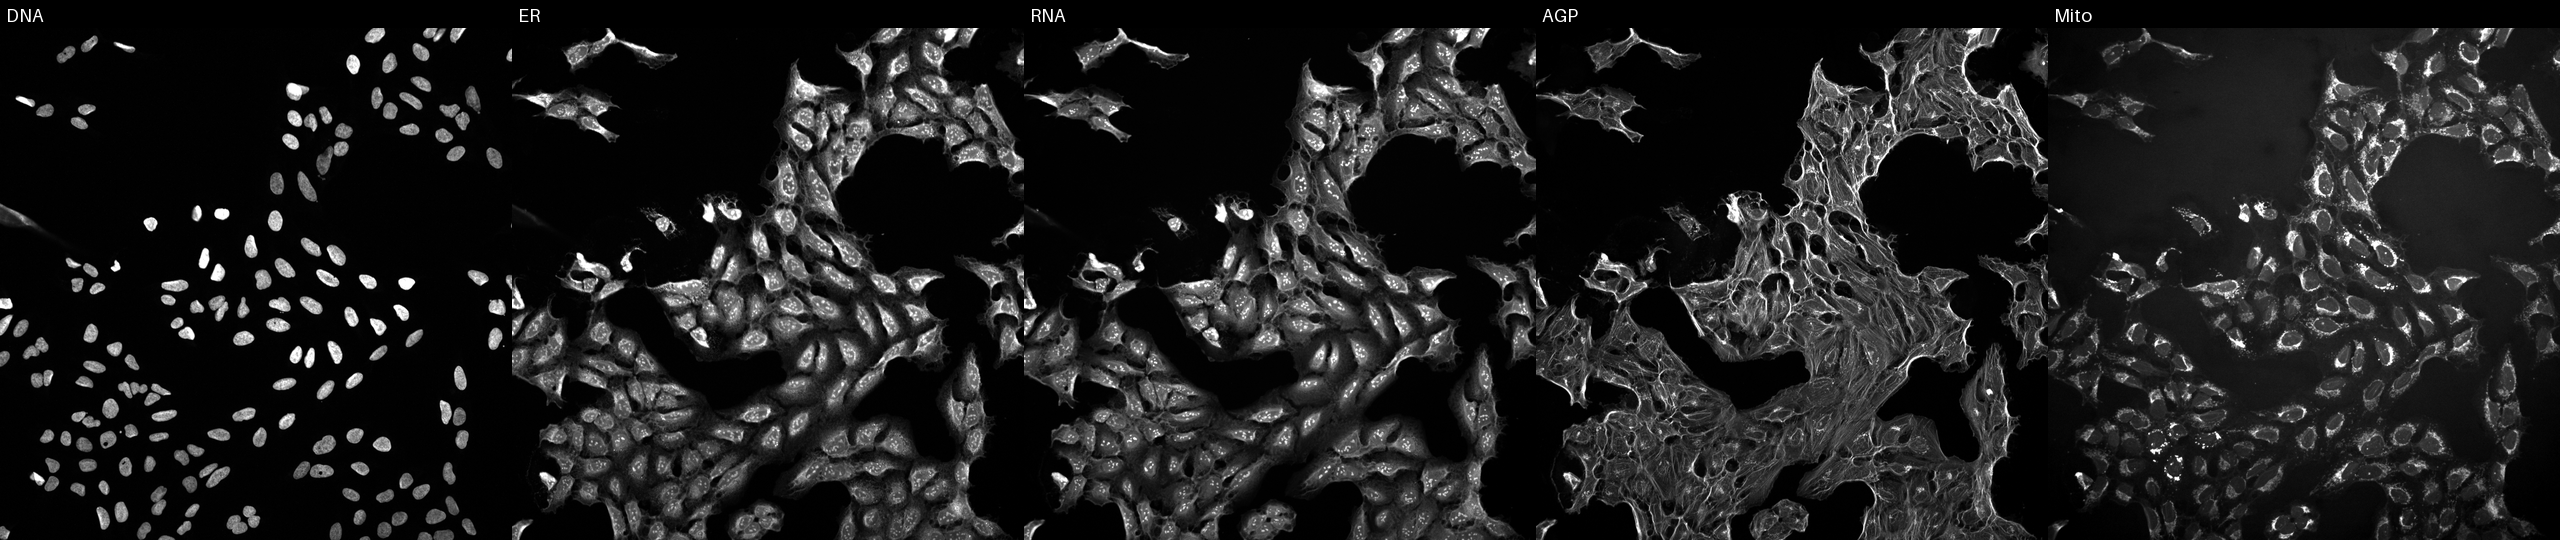
High-content fluorescence microscopy (Cell Painting). Cell line: U2OS. Perturbation: perturbed with a small-molecule compound (InChIKey WDENQIQQYWYTPO-UHFFFAOYSA-N) (JUMP id JCP2022_097998). Channels (left→right): DNA (nuclei); ER (endoplasmic reticulum); RNA (nucleoli and cytoplasmic RNA); AGP (actin cytoskeleton, Golgi, and plasma membrane); Mito (mitochondria). Source 10, plate Dest210726-160150, well P07.